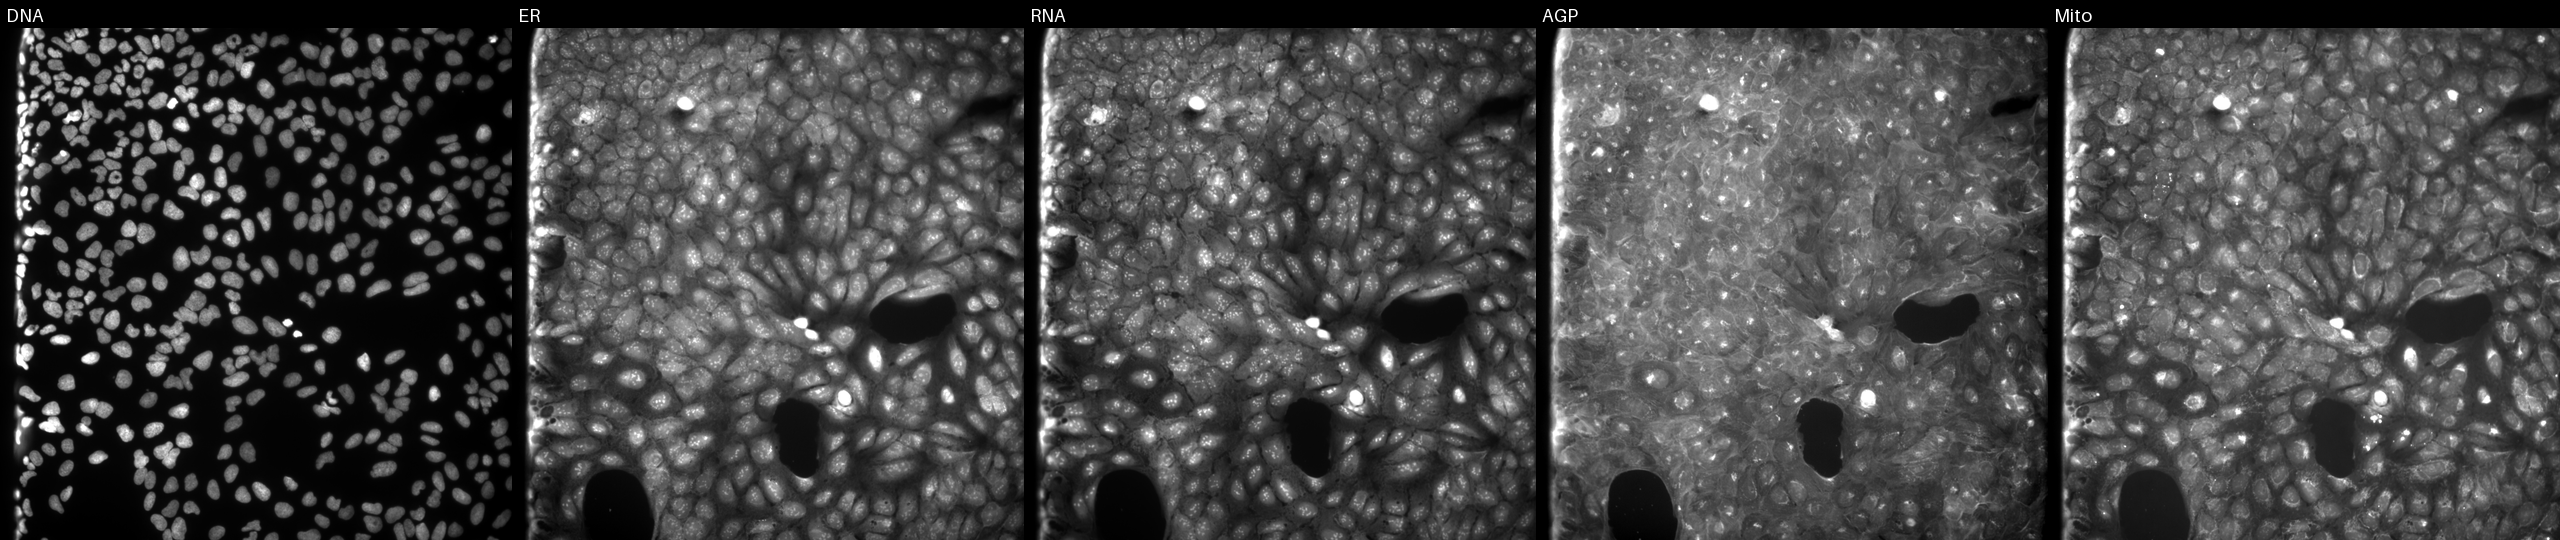
This image strip shows the five Cell Painting channels for a single field of U2OS cells exposed to a small-molecule compound [SMILES: CCC1=NC(c2ccc(Br)cc2)N(O)C1(C)C] (JUMP id JCP2022_082912). From left to right: DNA (nuclei); ER (endoplasmic reticulum); RNA (nucleoli and cytoplasmic RNA); AGP (actin cytoskeleton, Golgi, and plasma membrane); Mito (mitochondria).